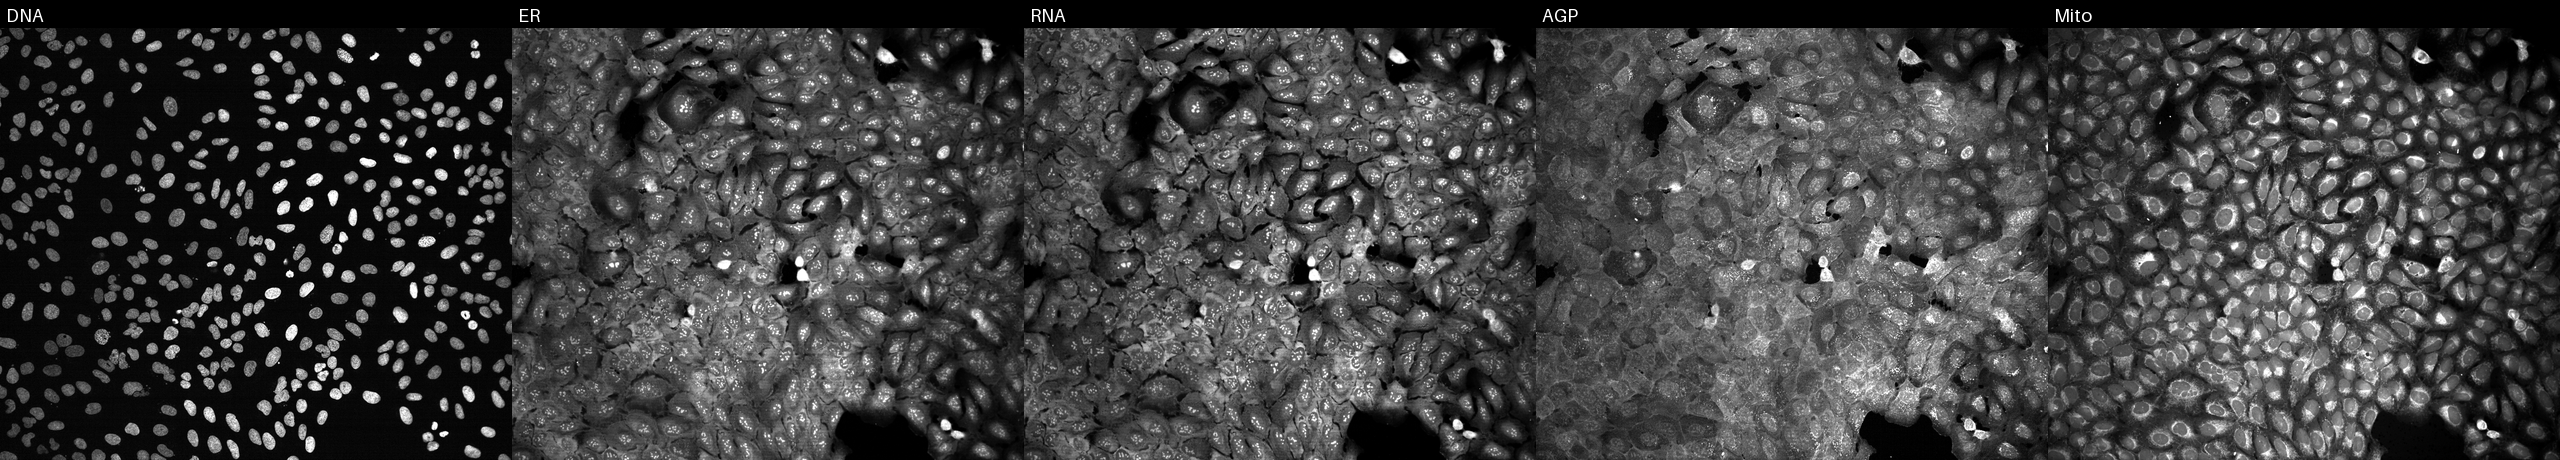
JUMP Cell Painting — CRISPR plate. U2OS cells CRISPR-edited to disrupt IDO1. Channels (left→right): Hoechst 33342, concanavalin A, SYTO 14, phalloidin and WGA, MitoTracker.